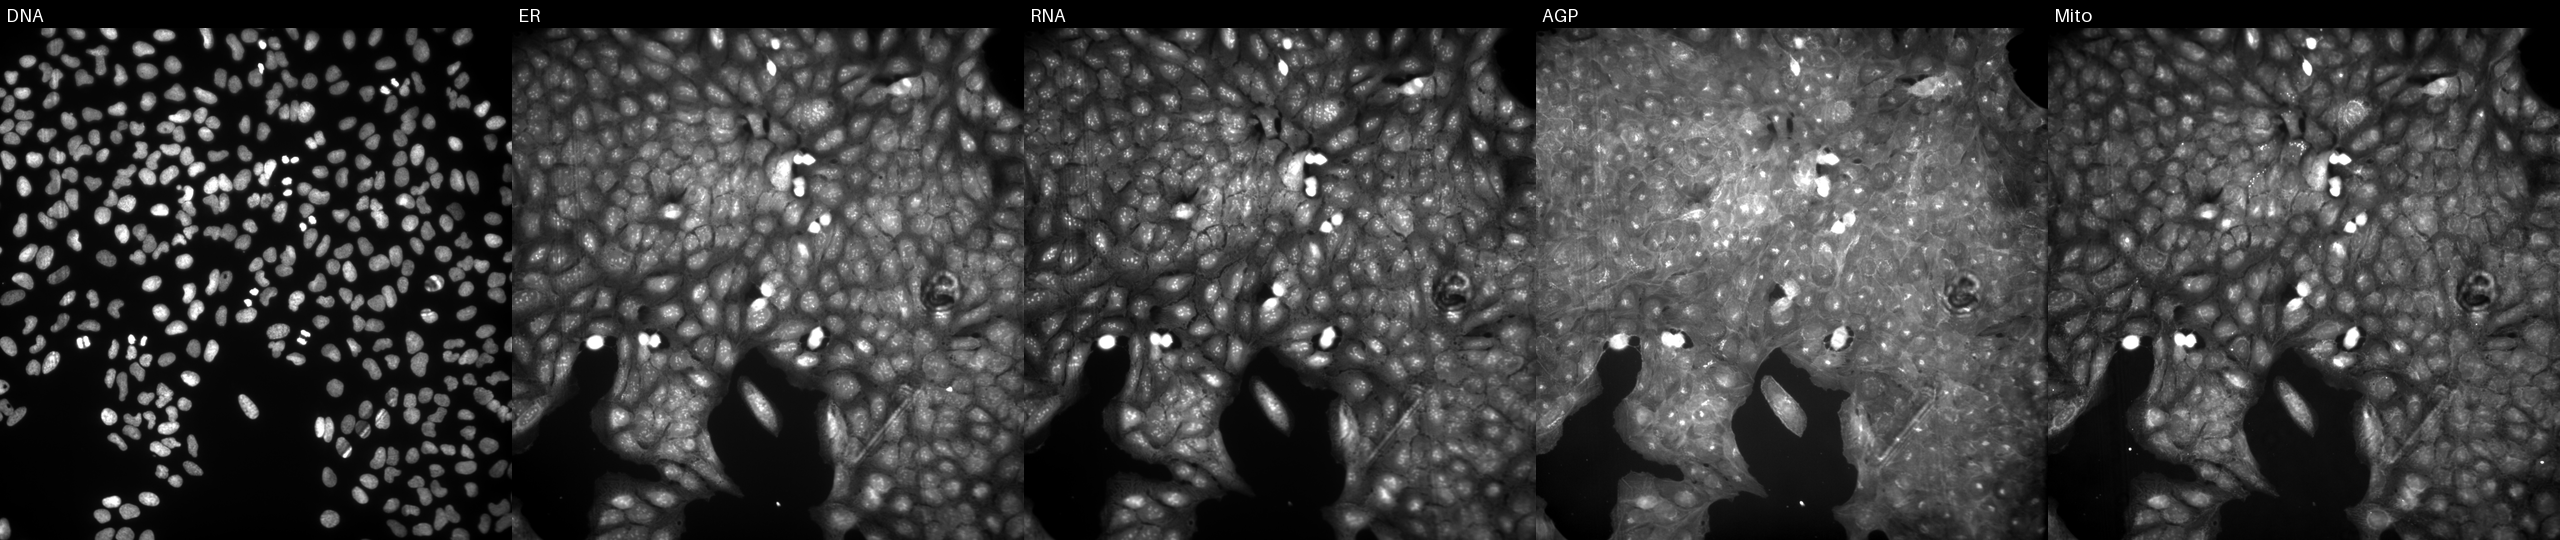
U2OS cells, Cell Painting assay, perturbed with a small-molecule compound (InChIKey WCMLSZGTZCUCPL-UHFFFAOYSA-N) [SMILES: CC(C)OC(=O)CSc1nc2ccccc2s1] (JUMP id JCP2022_097880). From left to right: Hoechst 33342, concanavalin A, SYTO 14, phalloidin and WGA, MitoTracker. Each panel is percentile-stretched 16-bit fluorescence.